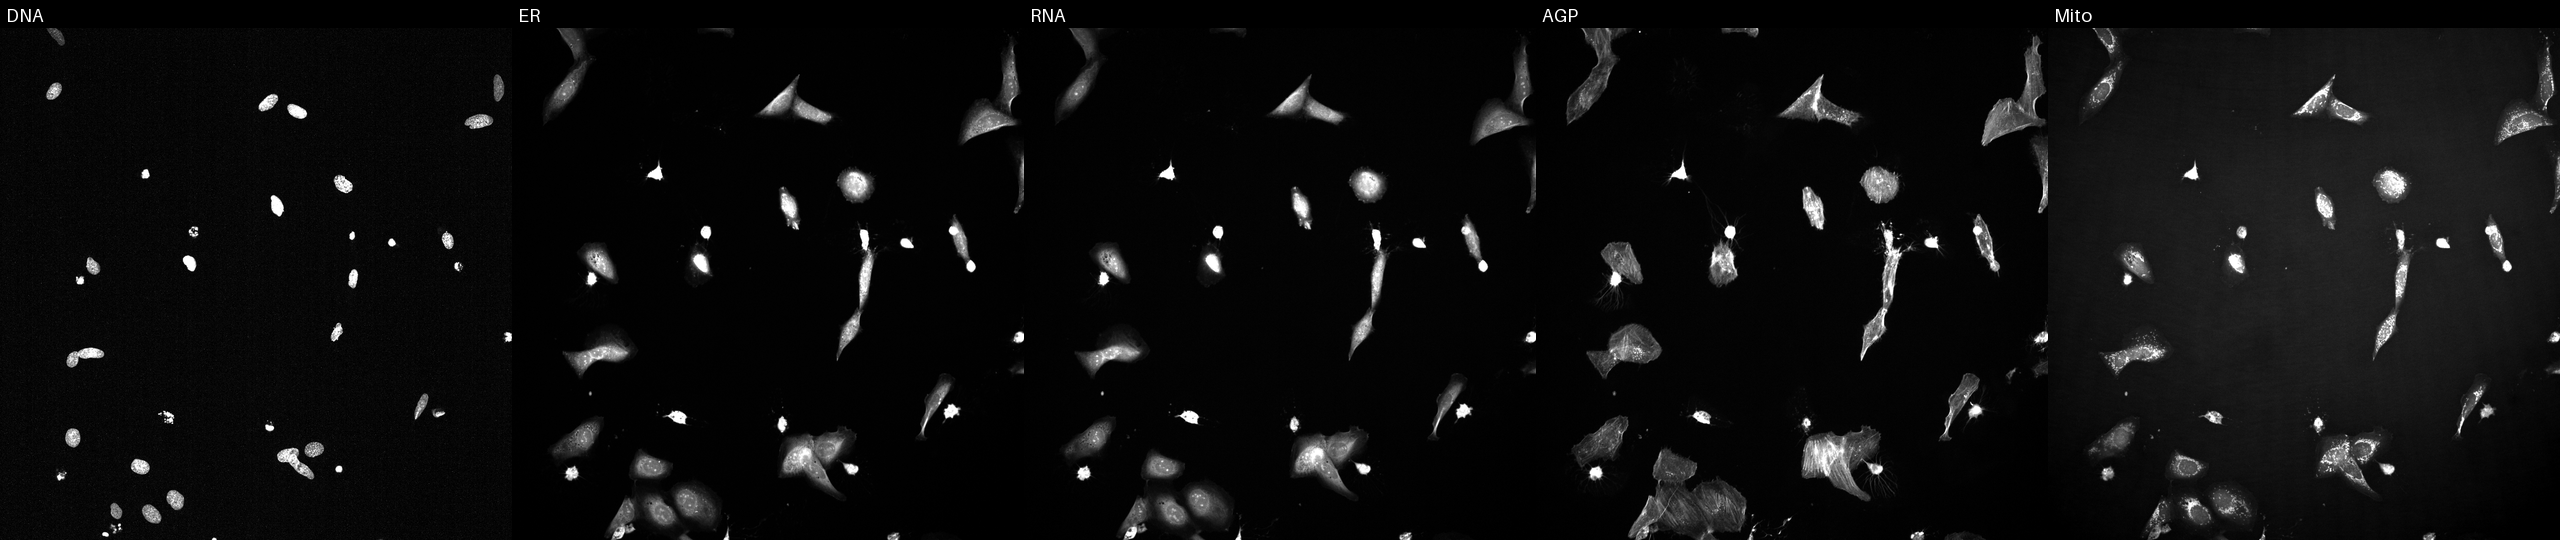
JUMP Cell Painting — TARGET2 plate. U2OS cells perturbed with a small-molecule compound (InChIKey AYCPARAPKDAOEN-UHFFFAOYSA-N) [SMILES: Cc1nc(=Nc2[nH]nc3c2CN(C(=O)NC(CN(C)C)c2ccccc2)C3(C)C)c2sccc2[nH]1]. Channels (left→right): DNA (nuclei); ER (endoplasmic reticulum); RNA (nucleoli and cytoplasmic RNA); AGP (actin cytoskeleton, Golgi, and plasma membrane); Mito (mitochondria). Source 2, plate 1053600674, well M11.